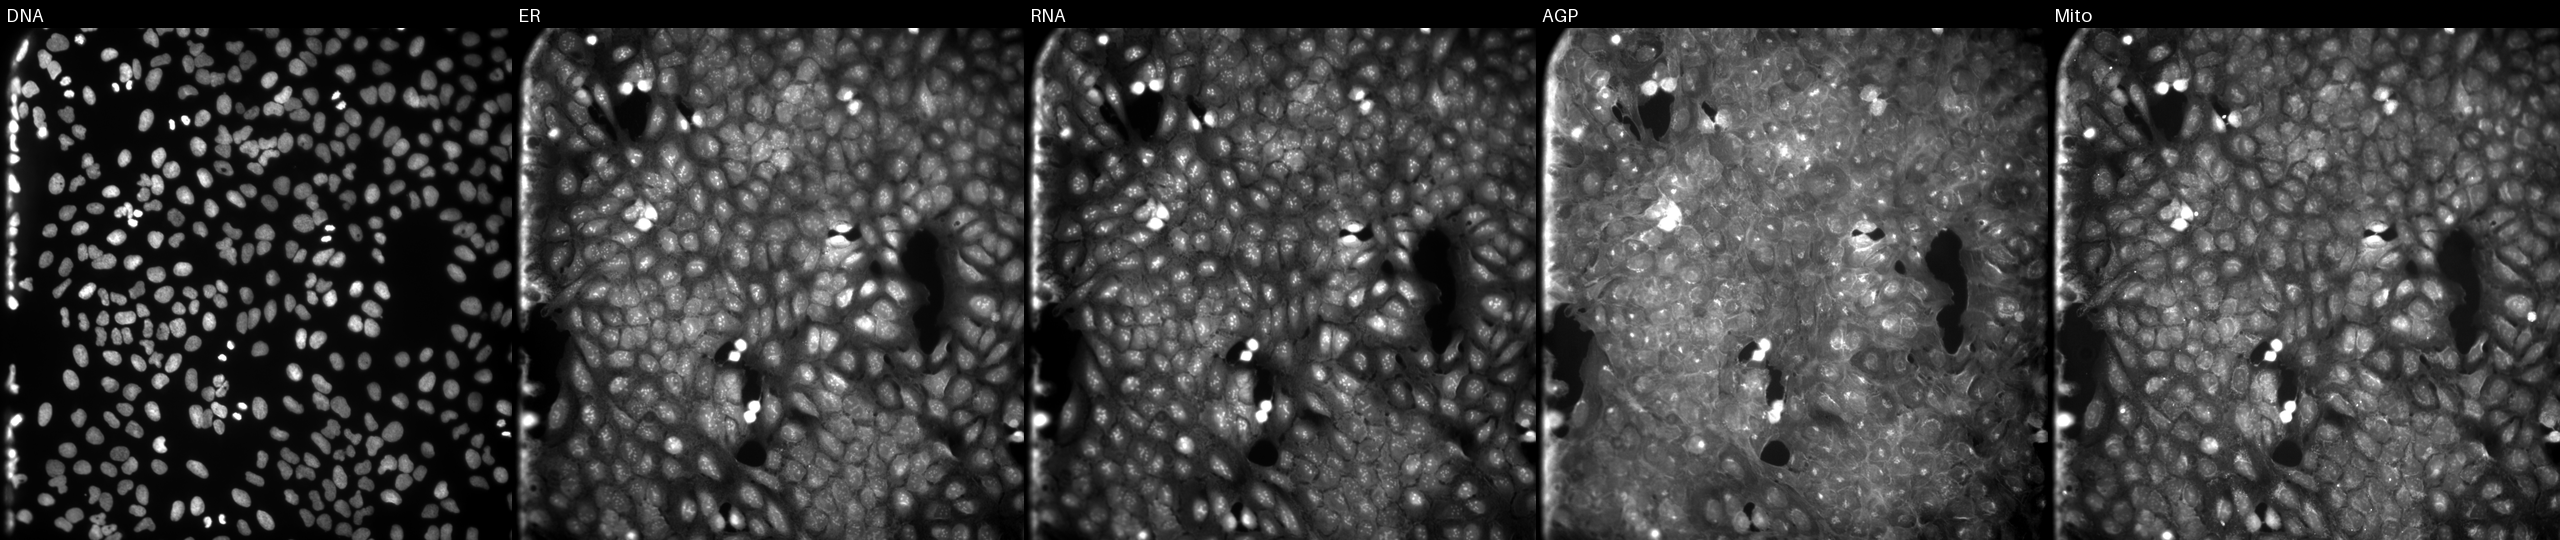
This image strip shows the five Cell Painting channels for a single field of U2OS cells exposed to DMSO alone as a negative control. Panels show, left to right, DNA, ER, RNA, AGP, and Mito.